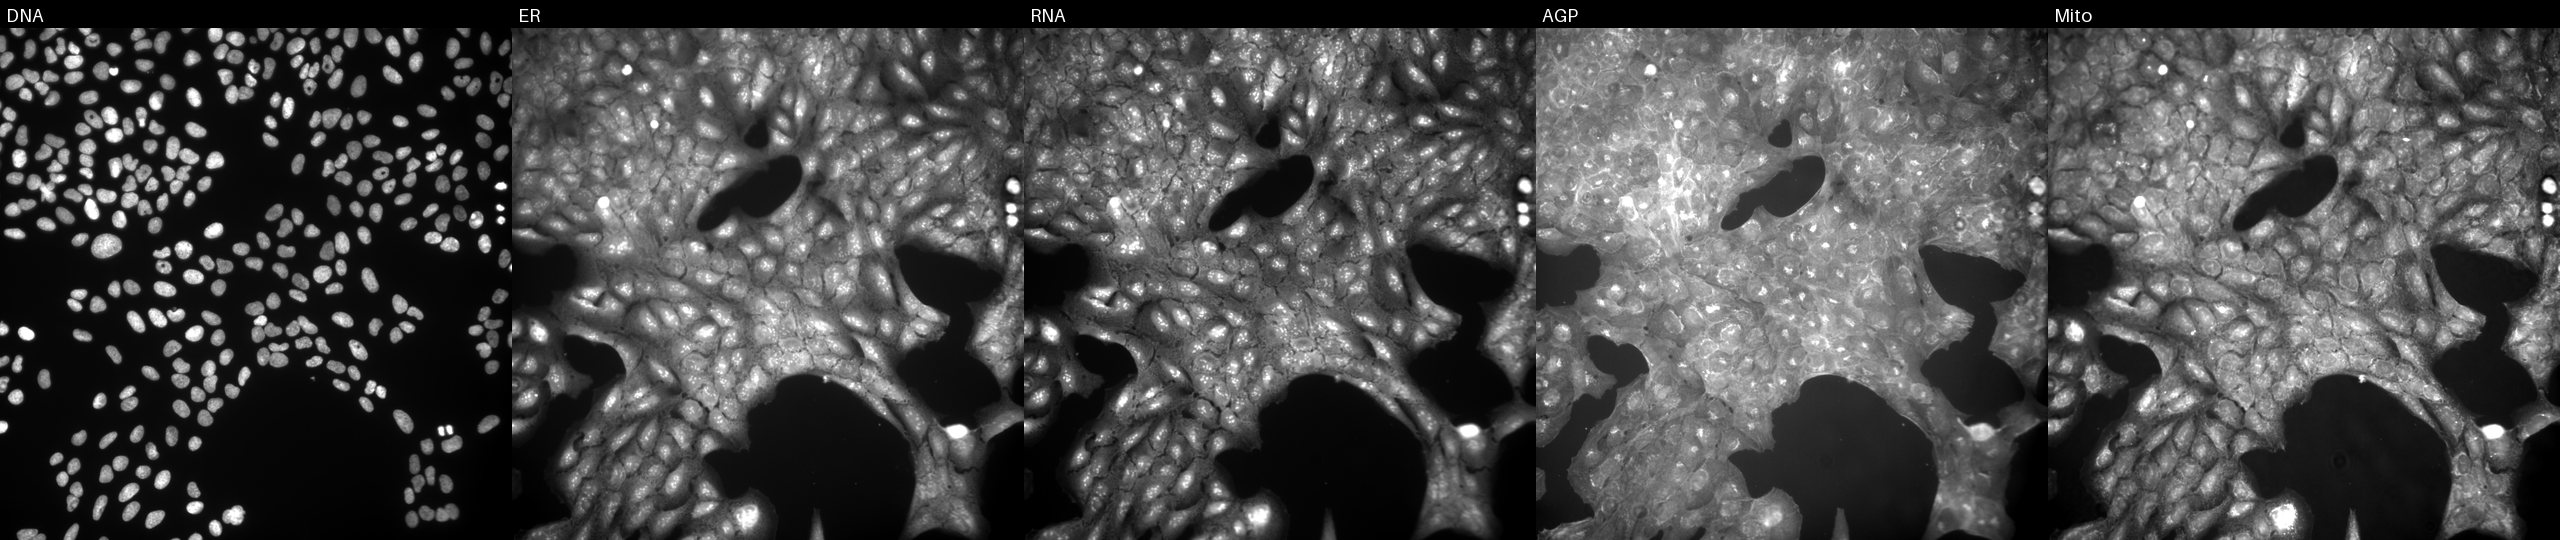
This image strip shows the five Cell Painting channels for a single field of U2OS cells exposed to a small-molecule compound (InChIKey BVHBIIZXRRMLGW-UHFFFAOYSA-N). Channels (left→right): DNA, ER, RNA, AGP, and Mito.